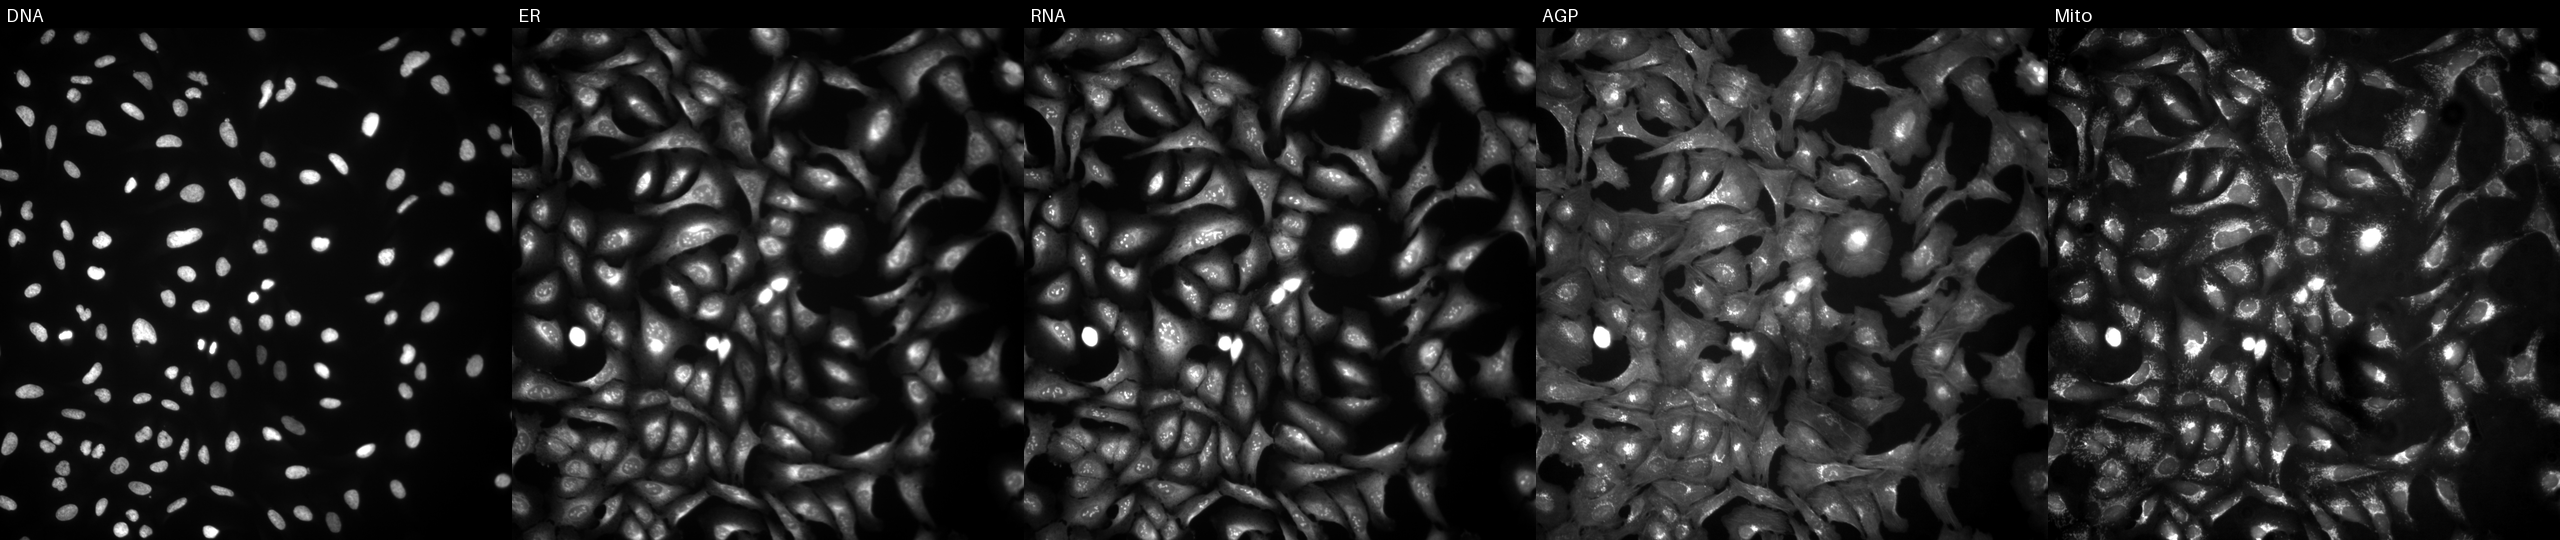
High-content fluorescence microscopy (Cell Painting). Cell line: U2OS. Perturbation: expressing LUCIFERASE (ORF negative control) (JUMP id JCP2022_915130). From left to right: DNA (nuclei); ER (endoplasmic reticulum); RNA (nucleoli and cytoplasmic RNA); AGP (actin cytoskeleton, Golgi, and plasma membrane); Mito (mitochondria). Source 4, plate BR00124790, well H23.